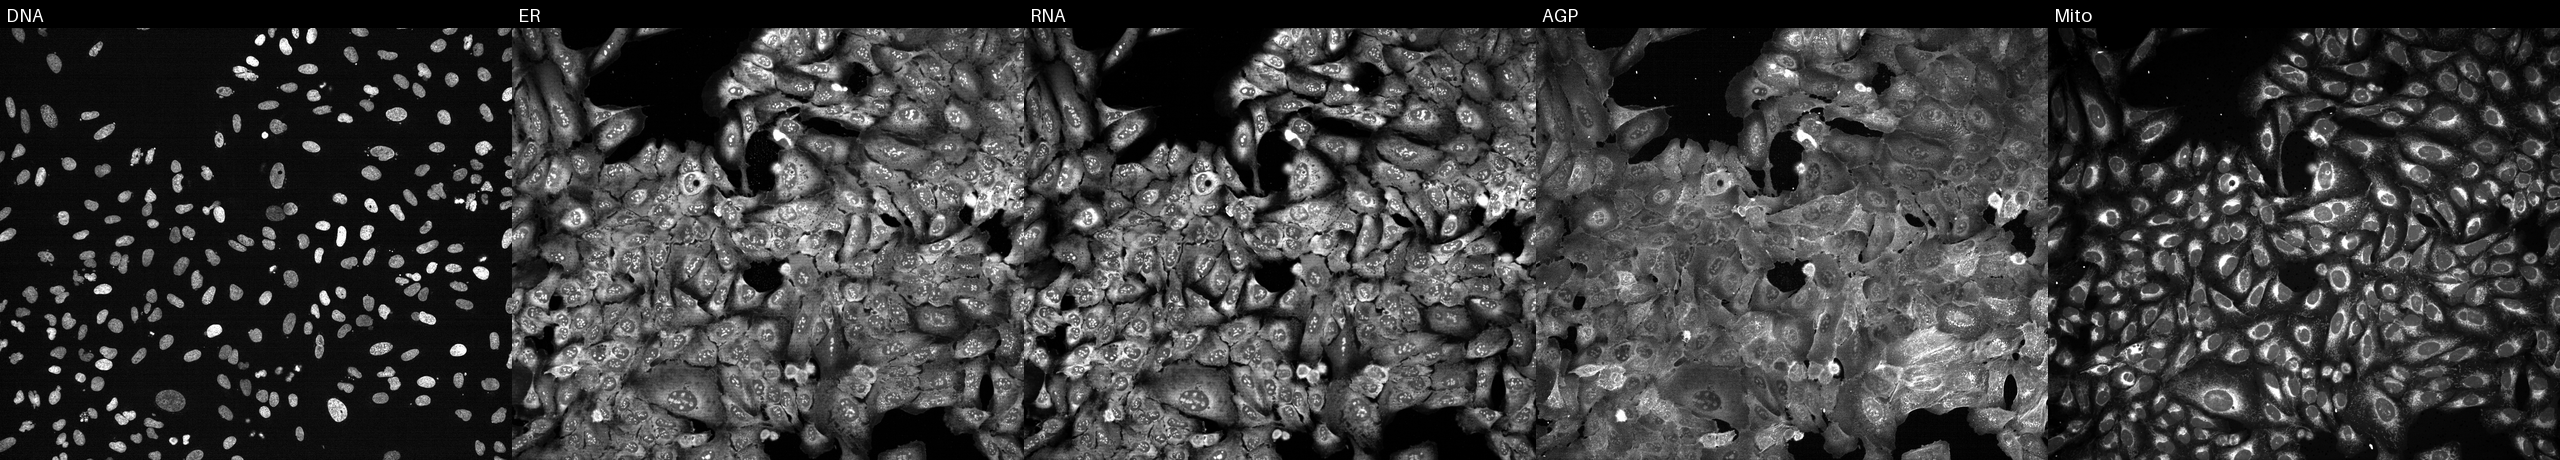
JUMP Cell Painting — CRISPR plate. U2OS cells following CRISPR knockout of BLM (JUMP id JCP2022_800887). From left to right: DNA (nuclei); ER (endoplasmic reticulum); RNA (nucleoli and cytoplasmic RNA); AGP (actin cytoskeleton, Golgi, and plasma membrane); Mito (mitochondria).